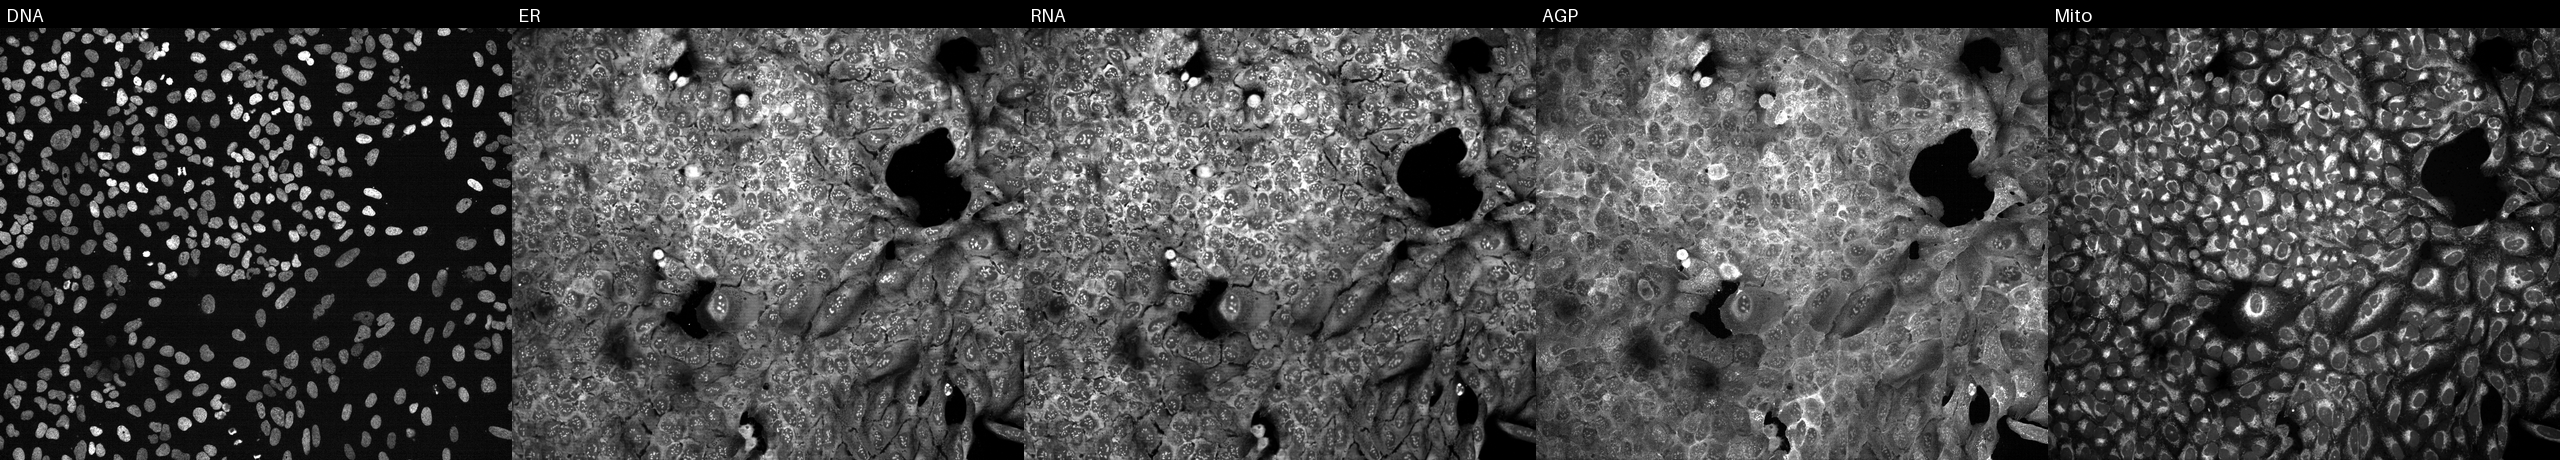
JUMP Cell Painting — CRISPR plate. U2OS cells CRISPR-edited to disrupt PEX7 (JUMP id JCP2022_805054). The five panels, left to right, show Hoechst 33342, concanavalin A, SYTO 14, phalloidin and WGA, MitoTracker. Source 13, plate CP-CC9-R4-04, well I16.